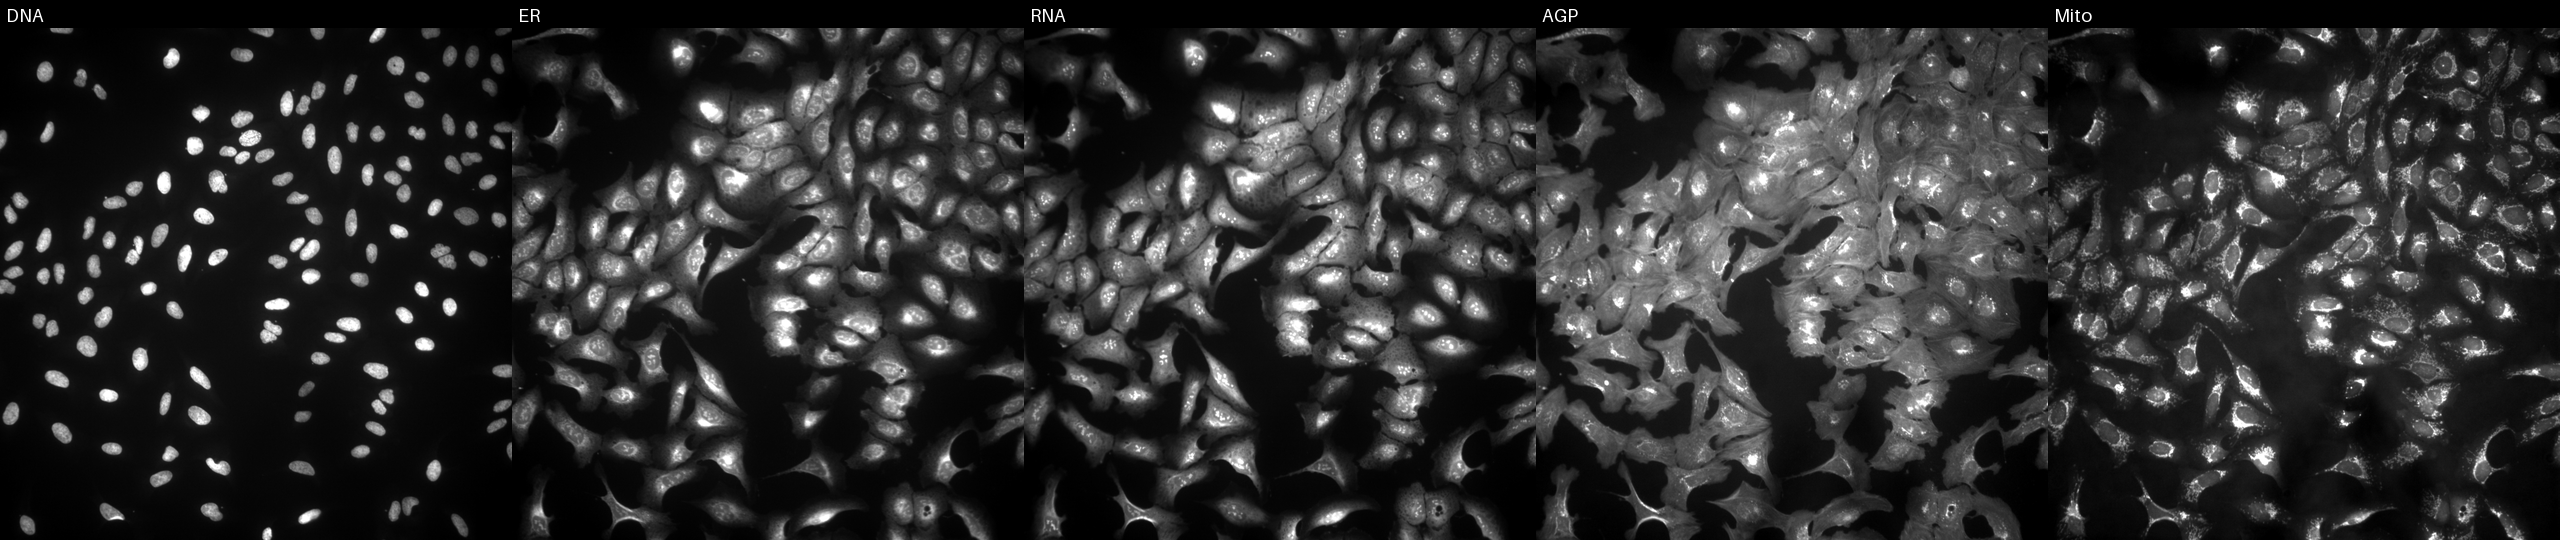
This image strip shows the five Cell Painting channels for a single field of U2OS cells with GLYCTK overexpressed (ORF) (JUMP id JCP2022_915051). Panels show, left to right, DNA, ER, RNA, AGP, and Mito. Source 4, plate BR00123506, well A21.